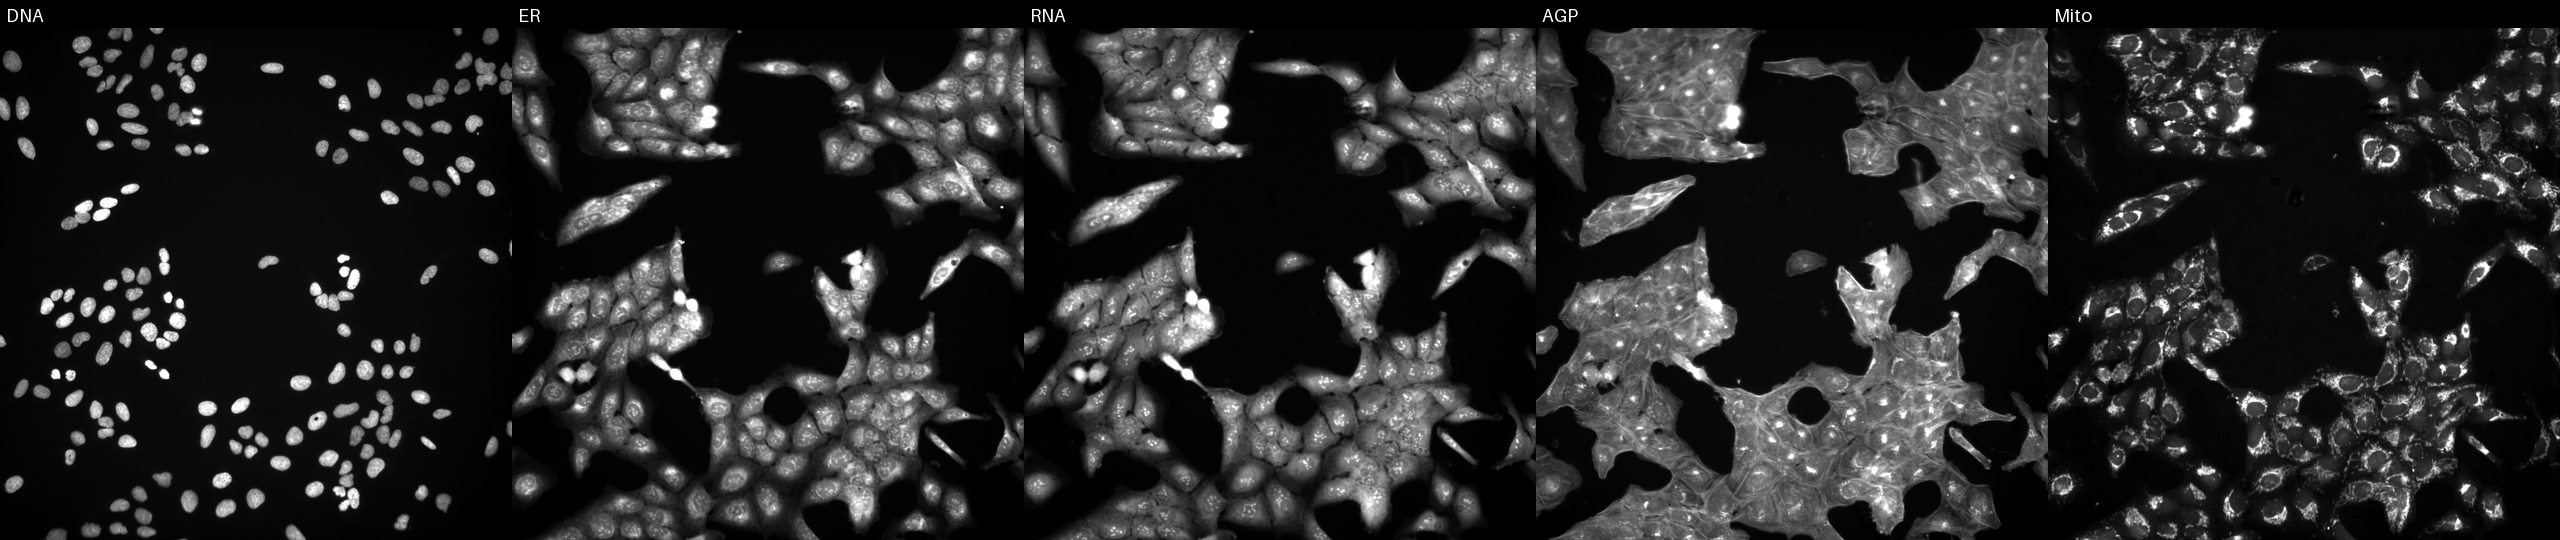
From left to right: DNA (nuclei); ER (endoplasmic reticulum); RNA (nucleoli and cytoplasmic RNA); AGP (actin cytoskeleton, Golgi, and plasma membrane); Mito (mitochondria). U2OS osteosarcoma cells exposed to a small-molecule compound (InChIKey DXZRBHUCOHBAHP-UHFFFAOYSA-N). Cell Painting assay, JUMP-CP dataset.